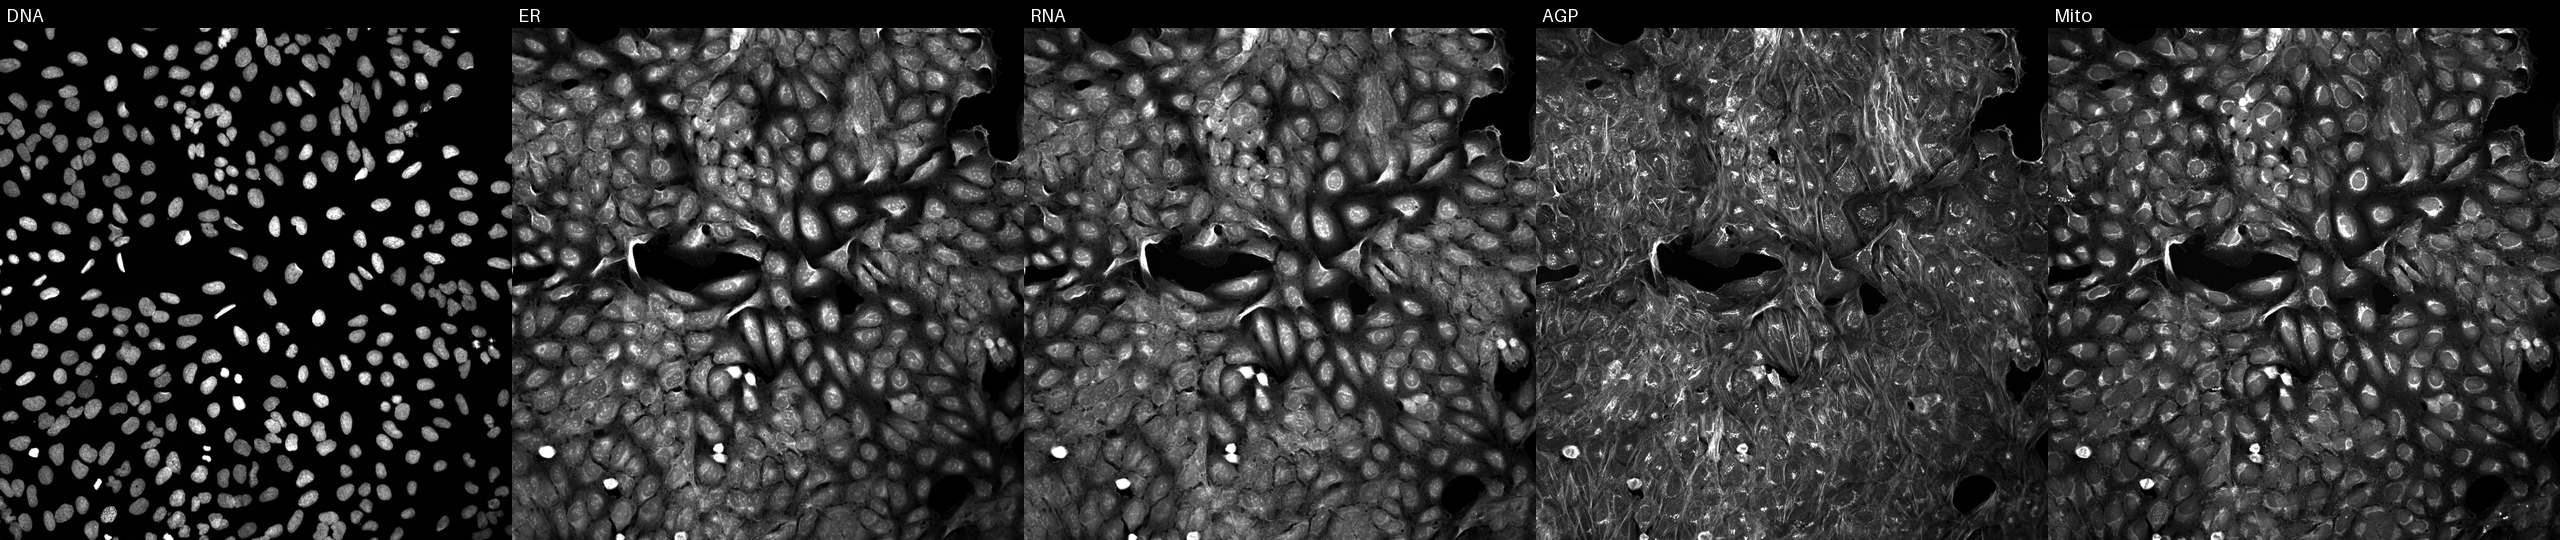
High-content fluorescence microscopy (Cell Painting). Cell line: U2OS. Perturbation: treated with DMSO vehicle only (negative control) (JUMP id JCP2022_033924). The five panels, left to right, show DNA, ER, RNA, AGP, and Mito.